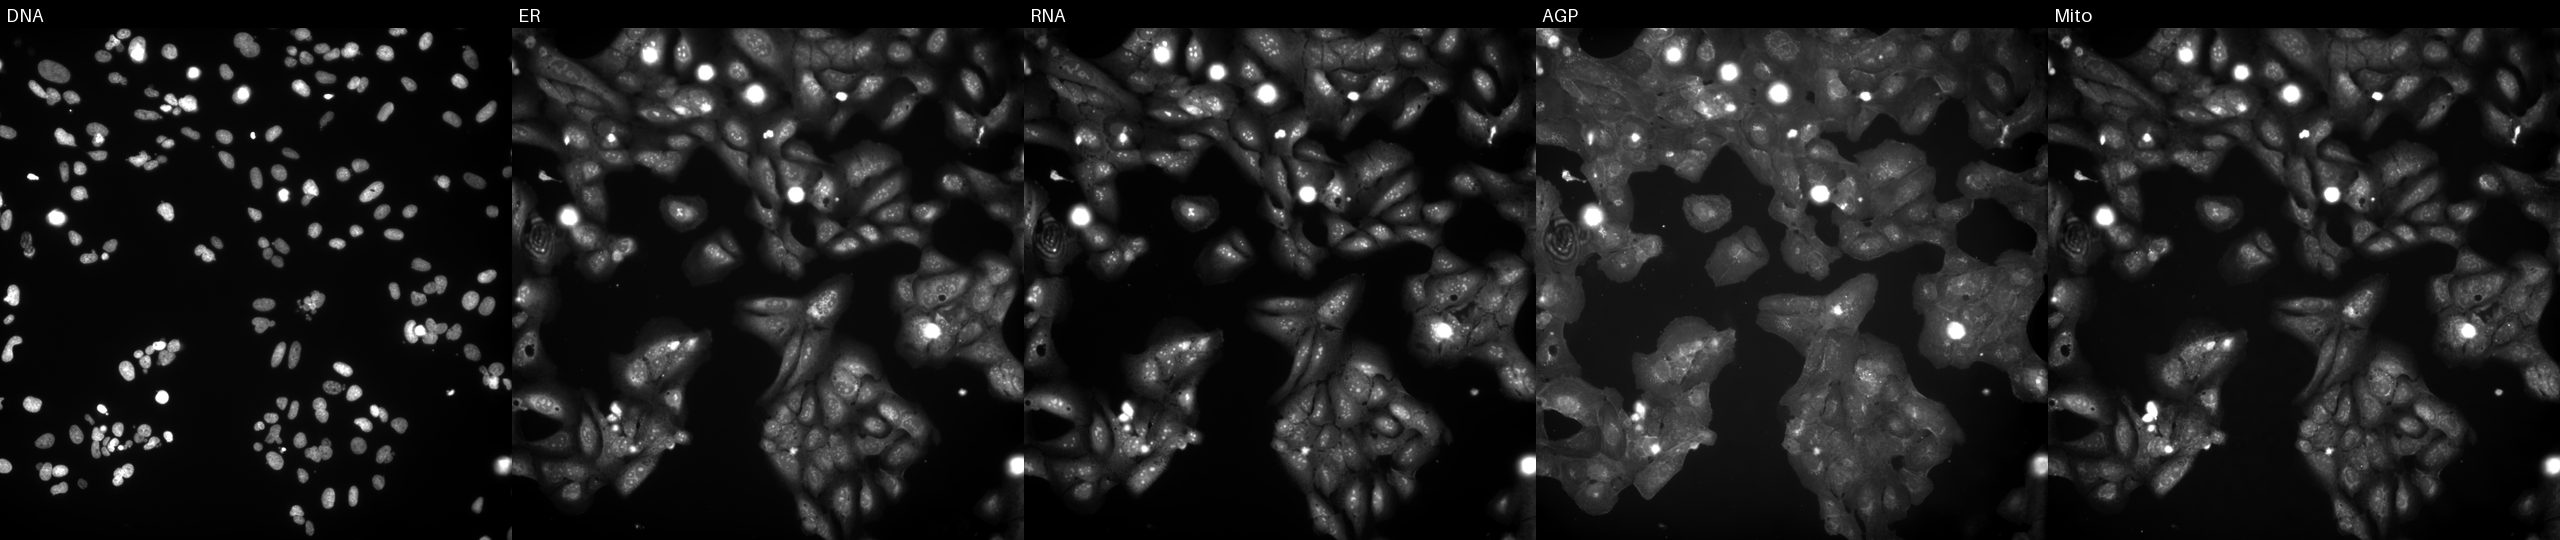
This image strip shows the five Cell Painting channels for a single field of U2OS cells exposed to a small-molecule compound (InChIKey VPLLRGQEDZVIBF-UHFFFAOYSA-N) (JUMP id JCP2022_095456). Channels (left→right): Hoechst 33342, concanavalin A, SYTO 14, phalloidin and WGA, MitoTracker. Source 9, plate GR00003382, well S30.